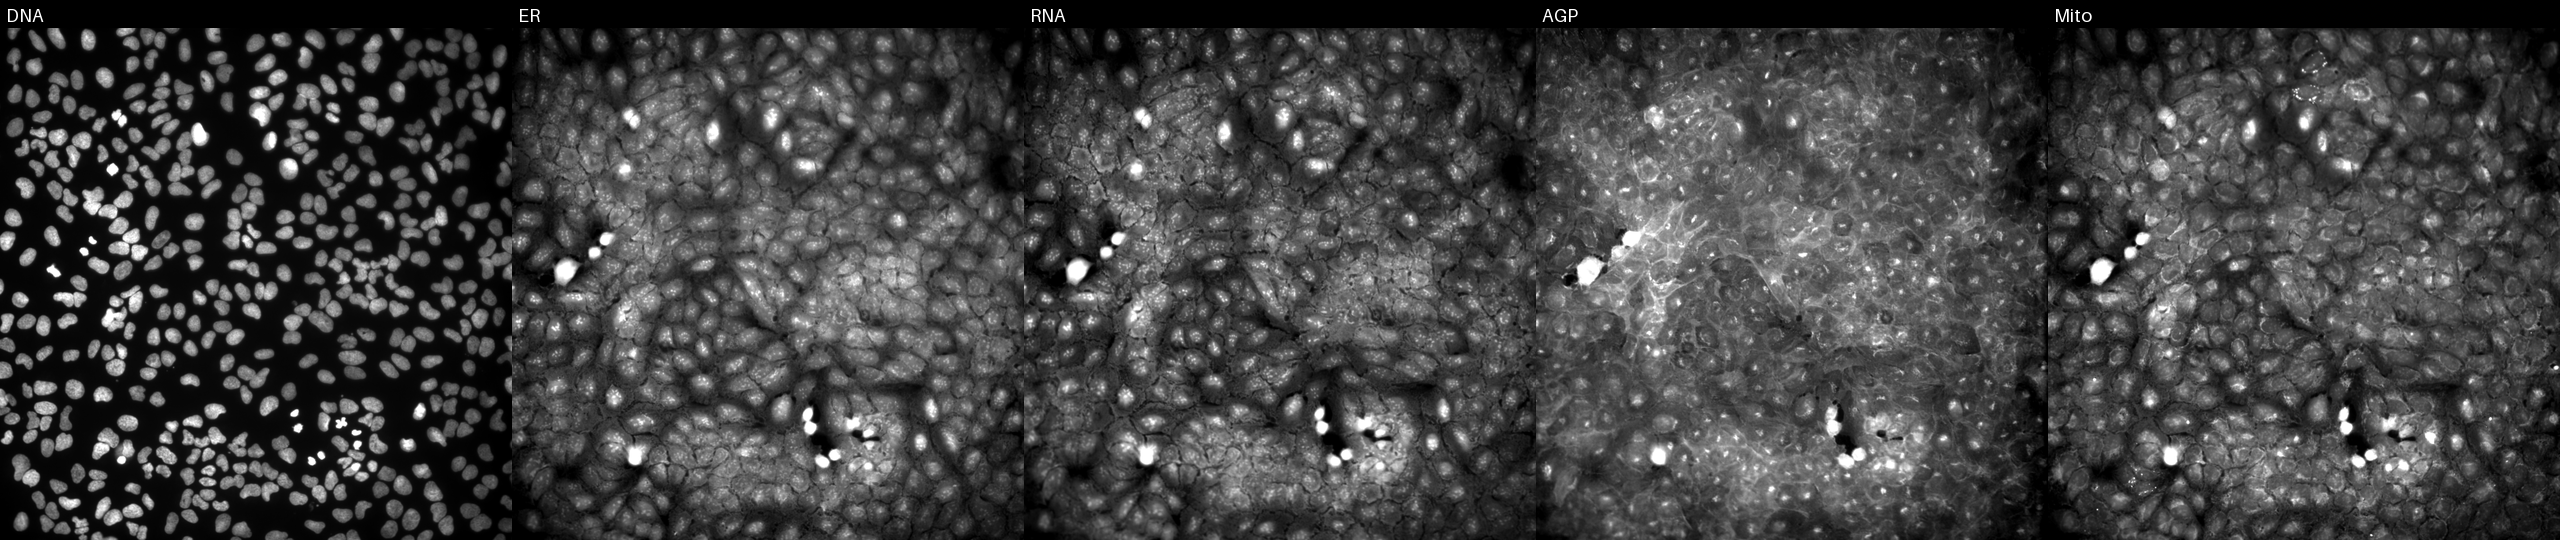
The five panels, left to right, show DNA (nuclei); ER (endoplasmic reticulum); RNA (nucleoli and cytoplasmic RNA); AGP (actin cytoskeleton, Golgi, and plasma membrane); Mito (mitochondria). U2OS osteosarcoma cells exposed to DMSO alone as a negative control (JUMP id JCP2022_033924). Cell Painting assay, JUMP-CP dataset.